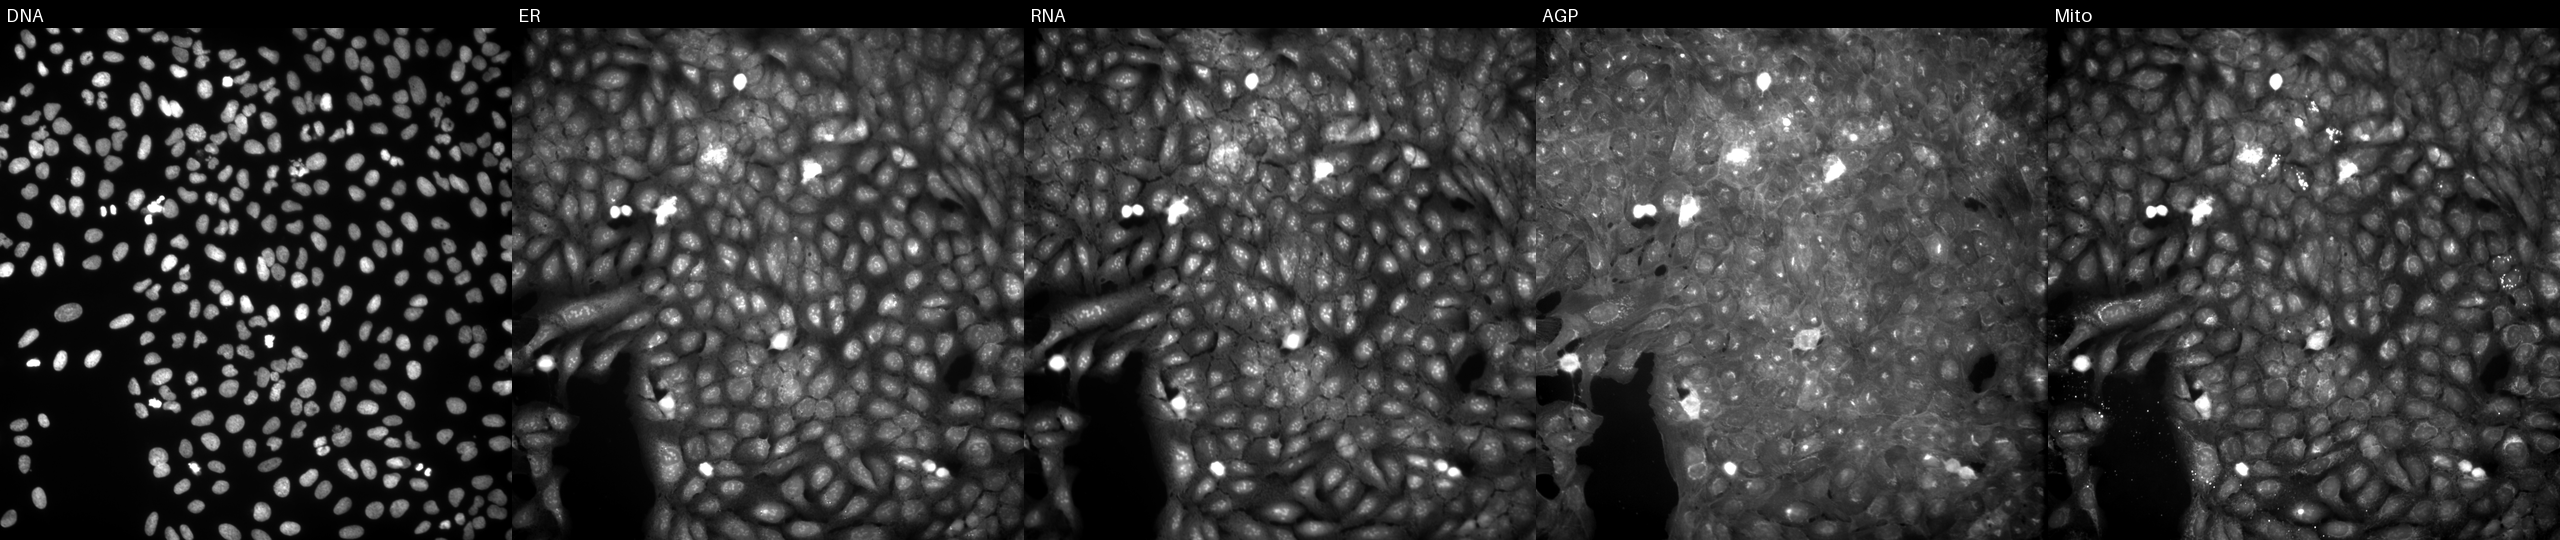
Panels show, left to right, Hoechst 33342, concanavalin A, SYTO 14, phalloidin and WGA, MitoTracker. U2OS osteosarcoma cells treated with a small-molecule compound (InChIKey SFNVMKKUISRNFE-UHFFFAOYSA-N). Cell Painting assay, JUMP-CP dataset. Source 9, plate GR00003382, well U27.